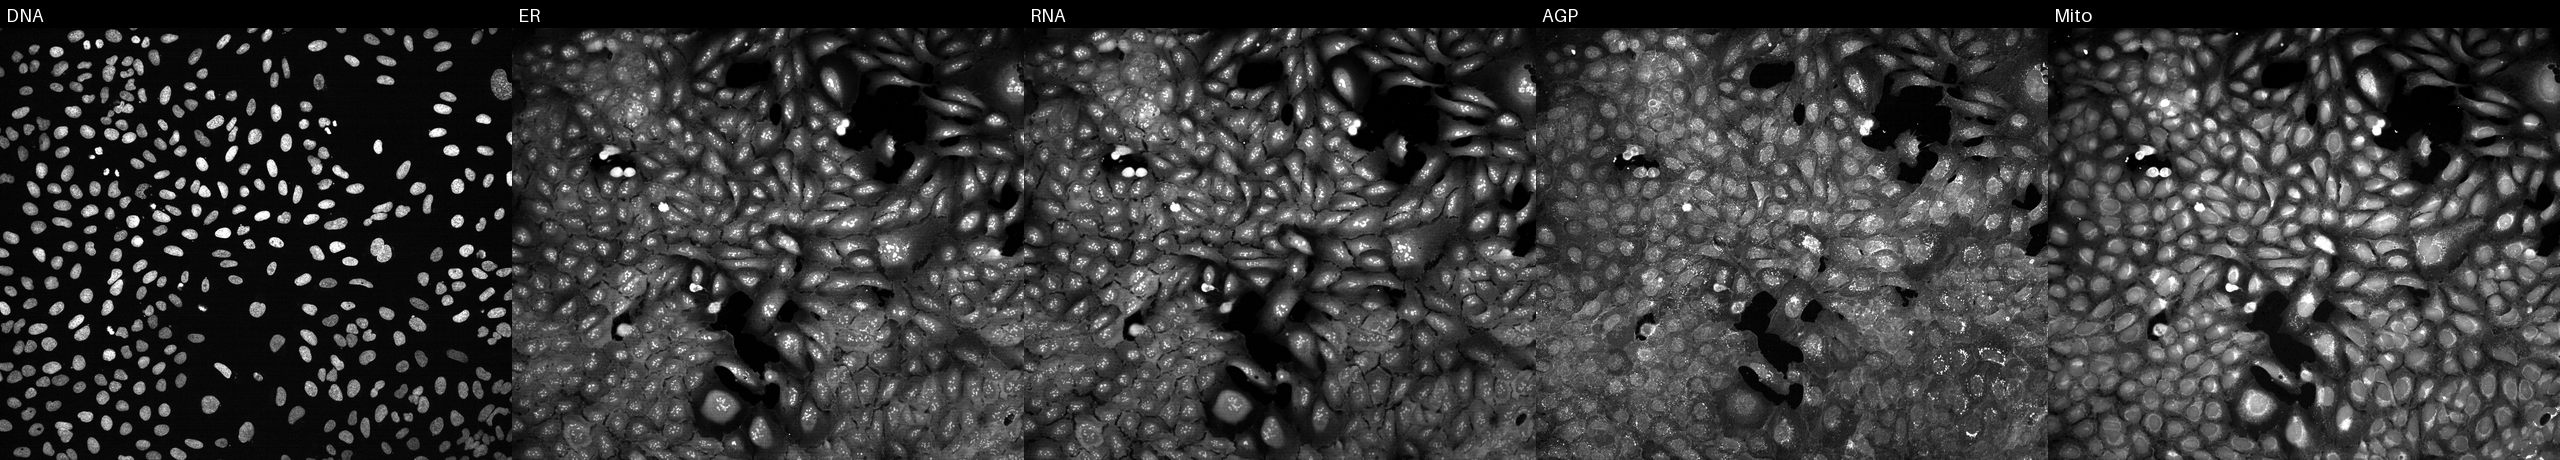
JUMP Cell Painting — CRISPR plate. U2OS cells CRISPR-edited to disrupt CHD7 (JUMP id JCP2022_801286). The five panels, left to right, show DNA, ER, RNA, AGP, and Mito.